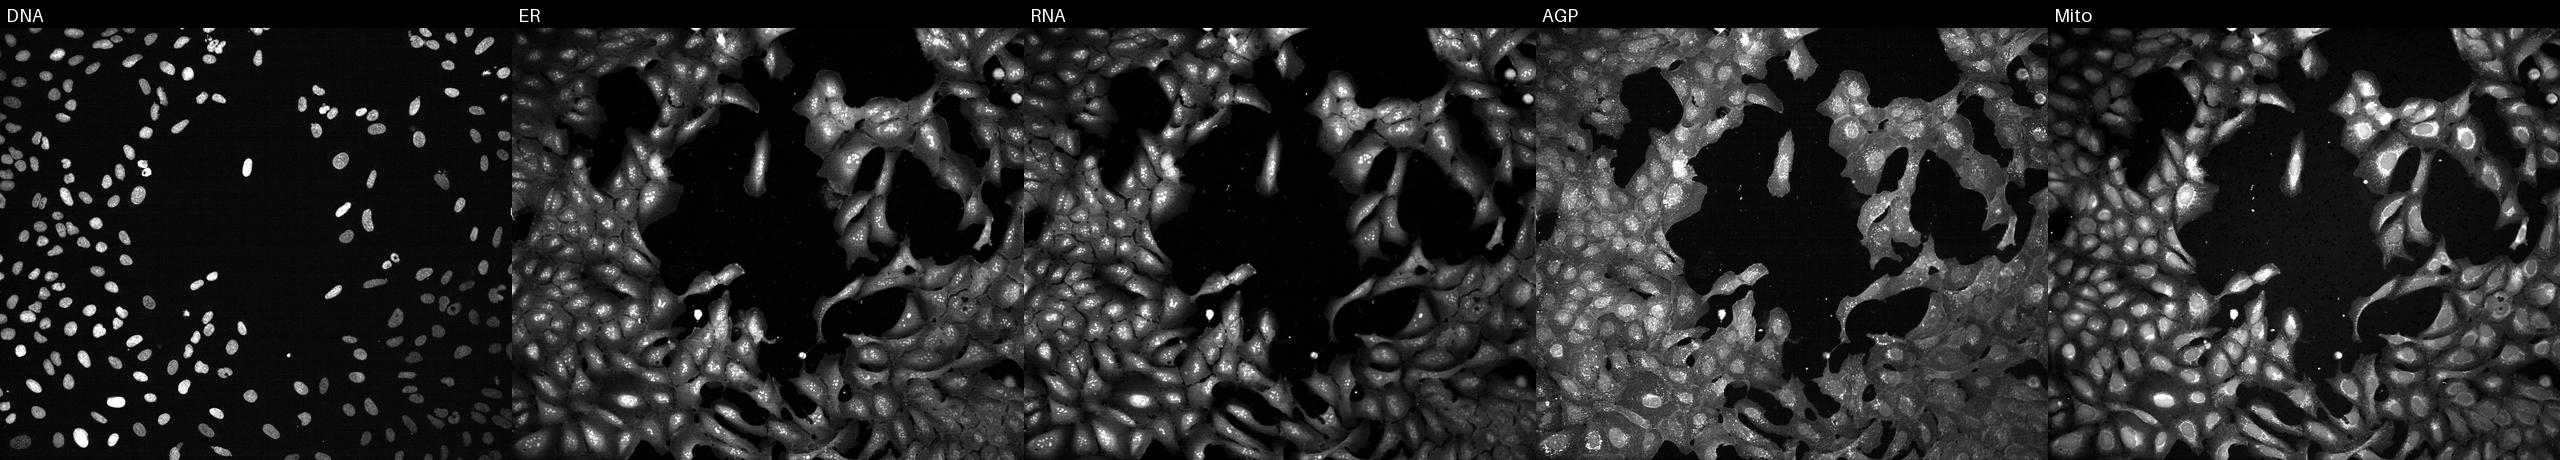
This image strip shows the five Cell Painting channels for a single field of U2OS cells following CRISPR knockout of SOAT1 (JUMP id JCP2022_806672). The five panels, left to right, show Hoechst 33342, concanavalin A, SYTO 14, phalloidin and WGA, MitoTracker. Source 13, plate CP-CC9-R1-01, well I21.